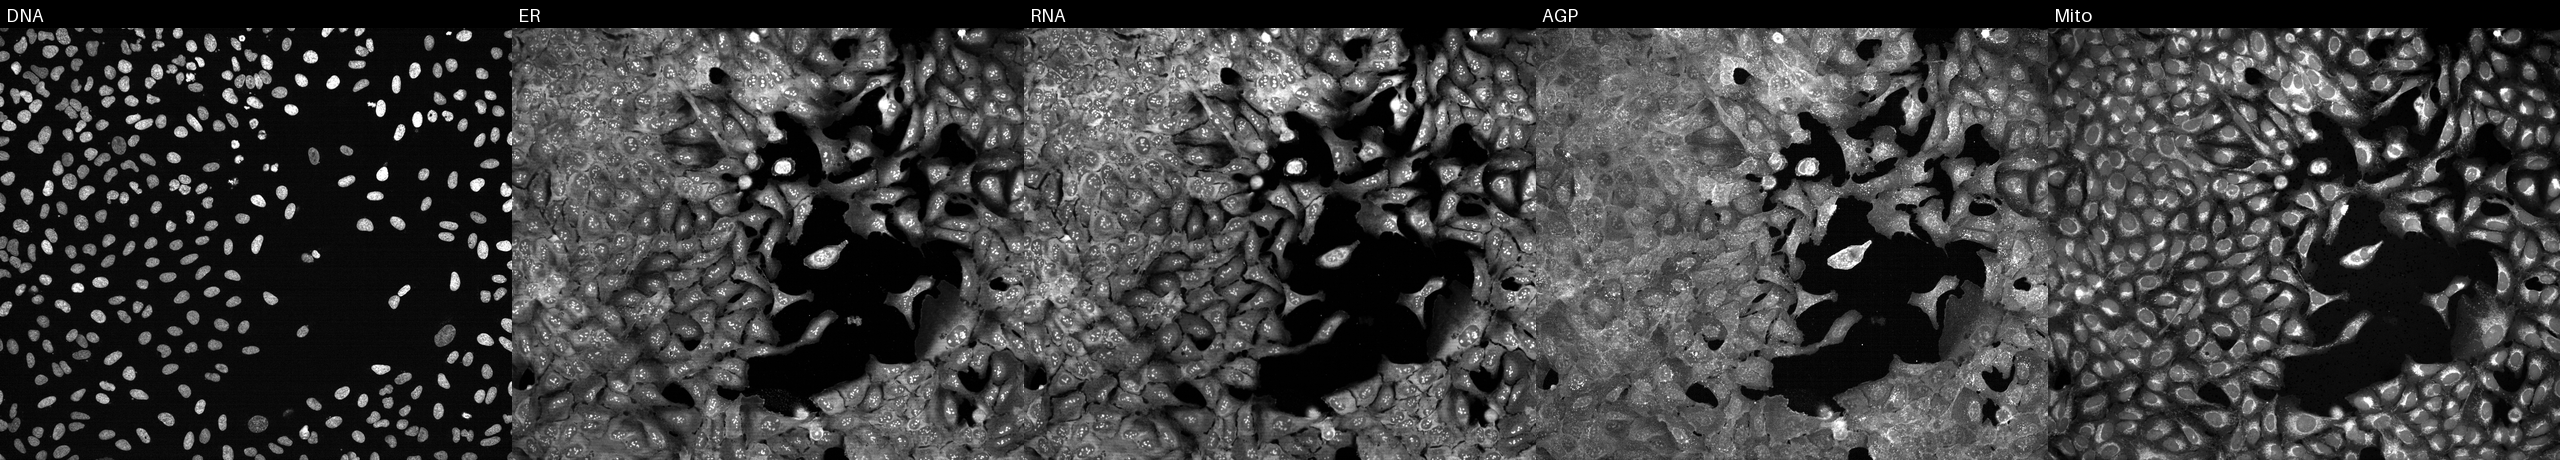
JUMP Cell Painting — CRISPR plate. U2OS cells with CBX7 knocked out by CRISPR. From left to right: Hoechst 33342, concanavalin A, SYTO 14, phalloidin and WGA, MitoTracker. Source 13, plate CP-CC9-R5-01, well L09.